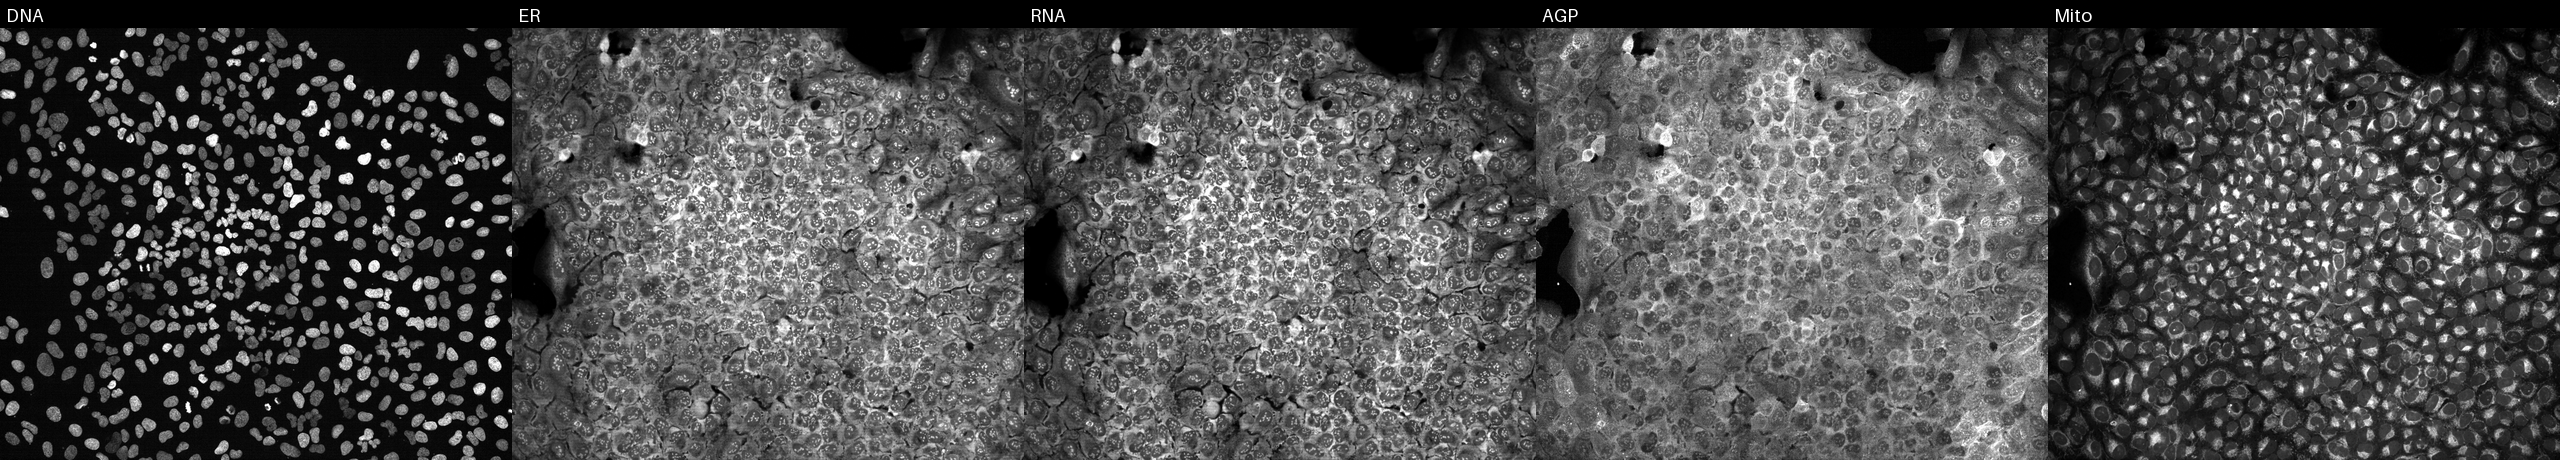
Five-channel Cell Painting image of U2OS cells with DDAH2 knocked out by CRISPR. Panels show, left to right, DNA (nuclei); ER (endoplasmic reticulum); RNA (nucleoli and cytoplasmic RNA); AGP (actin cytoskeleton, Golgi, and plasma membrane); Mito (mitochondria). Source 13, plate CP-CC9-R3-02, well N05.